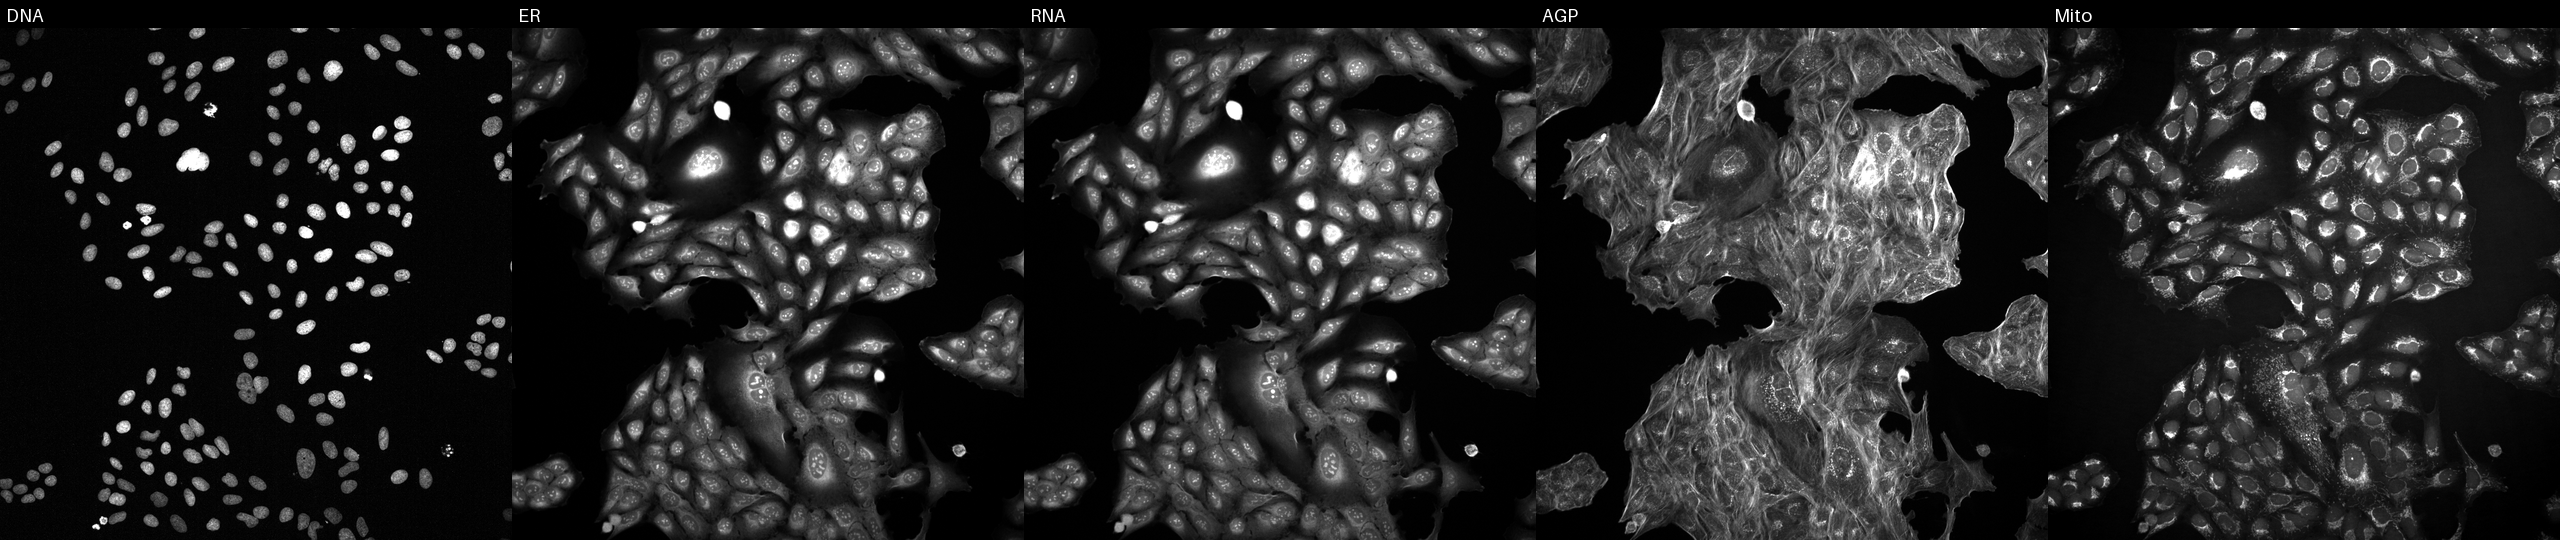
U2OS cells, Cell Painting assay, with an unidentified perturbation (not annotated in JUMP metadata). From left to right: DNA, ER, RNA, AGP, and Mito. Each panel is percentile-stretched 16-bit fluorescence. Source 2, plate 1053601763, well N21.